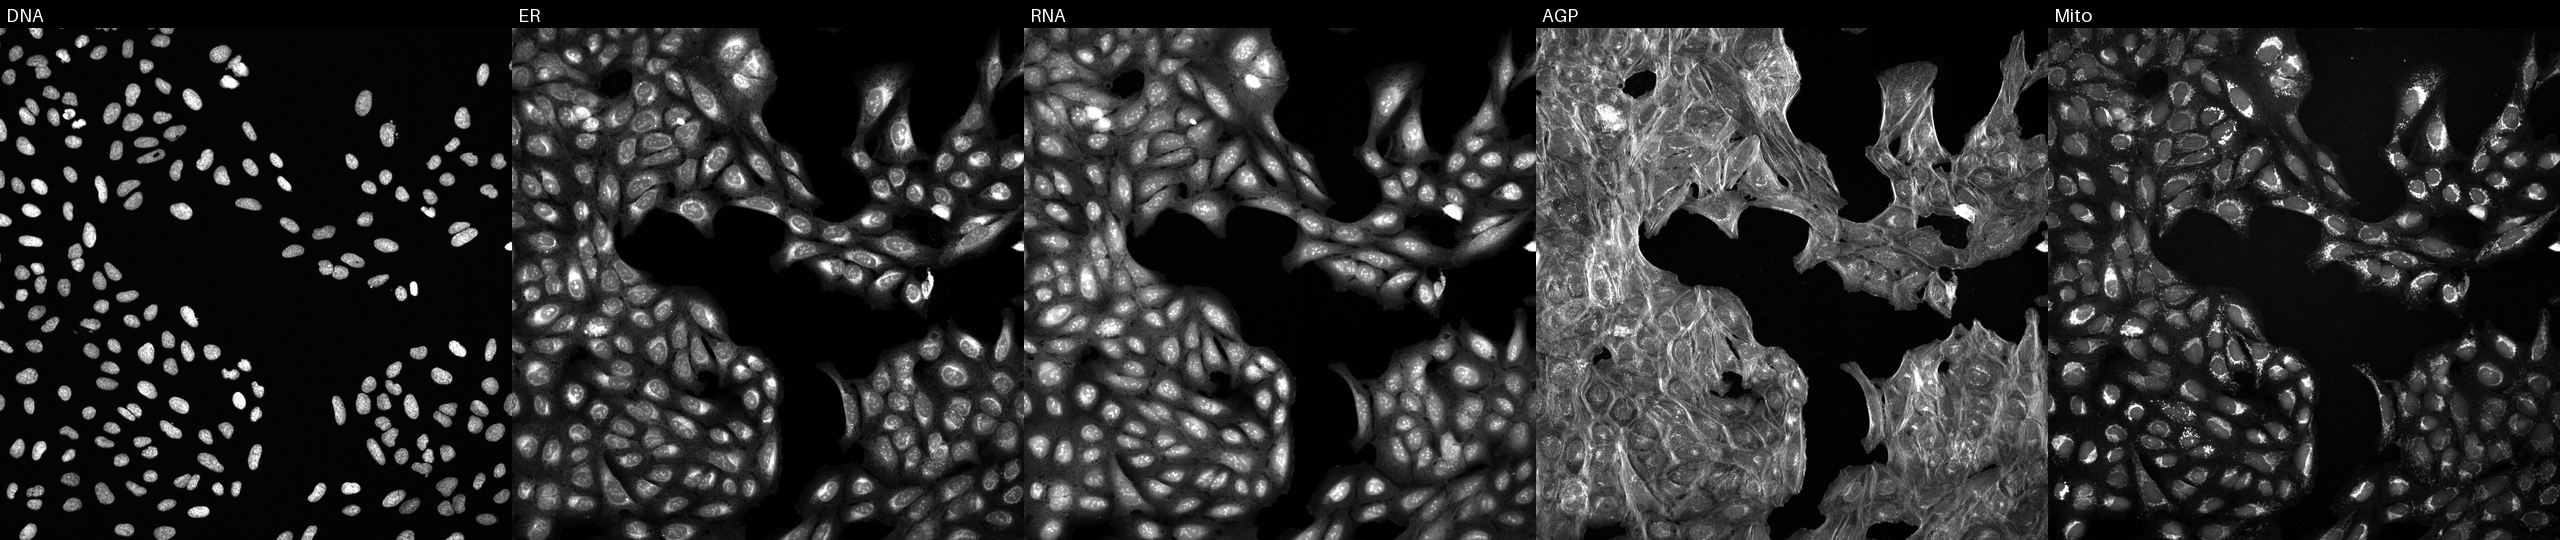
JUMP Cell Painting — COMPOUND plate. U2OS cells exposed to a small-molecule compound [SMILES: COc1cc2c(cc1OC)CN(C(=O)c1cc(C3CC3)nc3c1cnn3C(C)C)CC2]. Channels (left→right): DNA, ER, RNA, AGP, and Mito. Source 6, plate 110000293083, well D13.